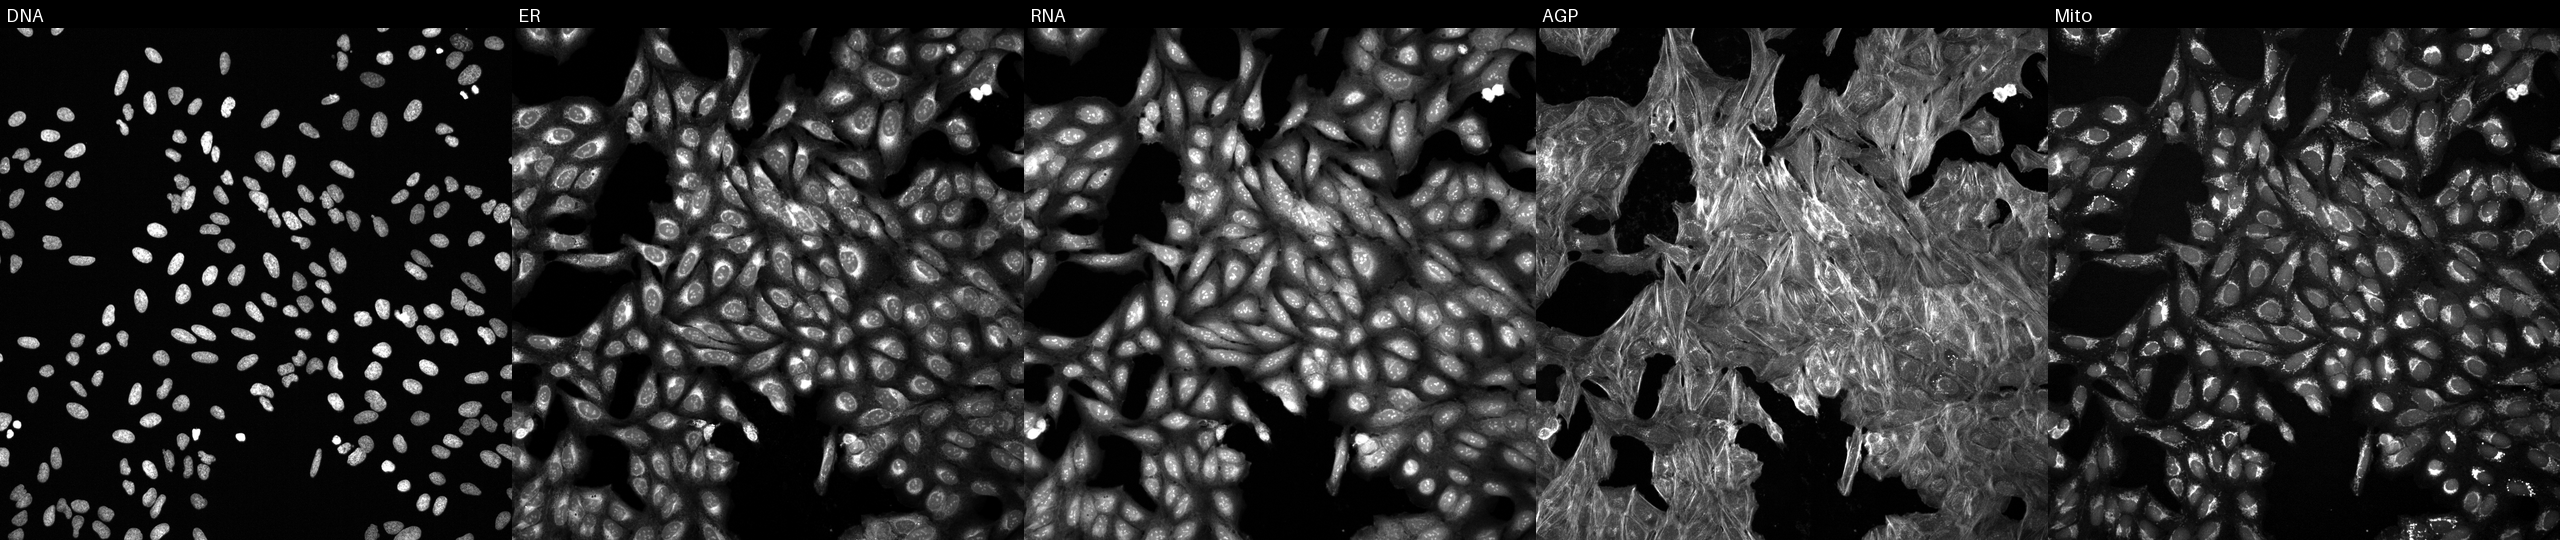
High-content fluorescence microscopy (Cell Painting). Cell line: U2OS. Perturbation: exposed to DMSO alone as a negative control (JUMP id JCP2022_033924). From left to right: DNA, ER, RNA, AGP, and Mito.